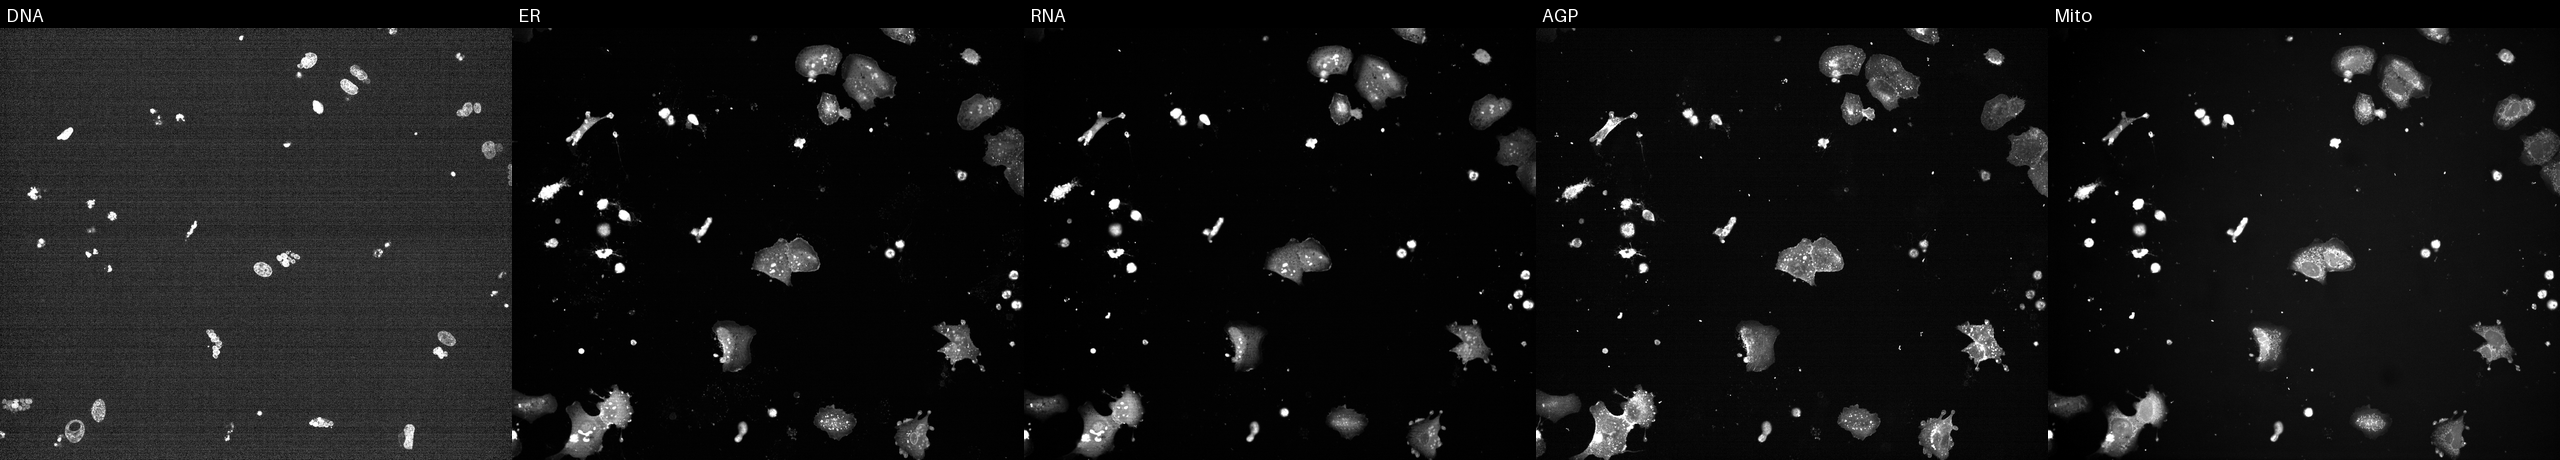
High-content fluorescence microscopy (Cell Painting). Cell line: U2OS. Perturbation: perturbed with a small-molecule compound (InChIKey IAKHMKGGTNLKSZ-UHFFFAOYSA-N). Channels (left→right): Hoechst 33342, concanavalin A, SYTO 14, phalloidin and WGA, MitoTracker.